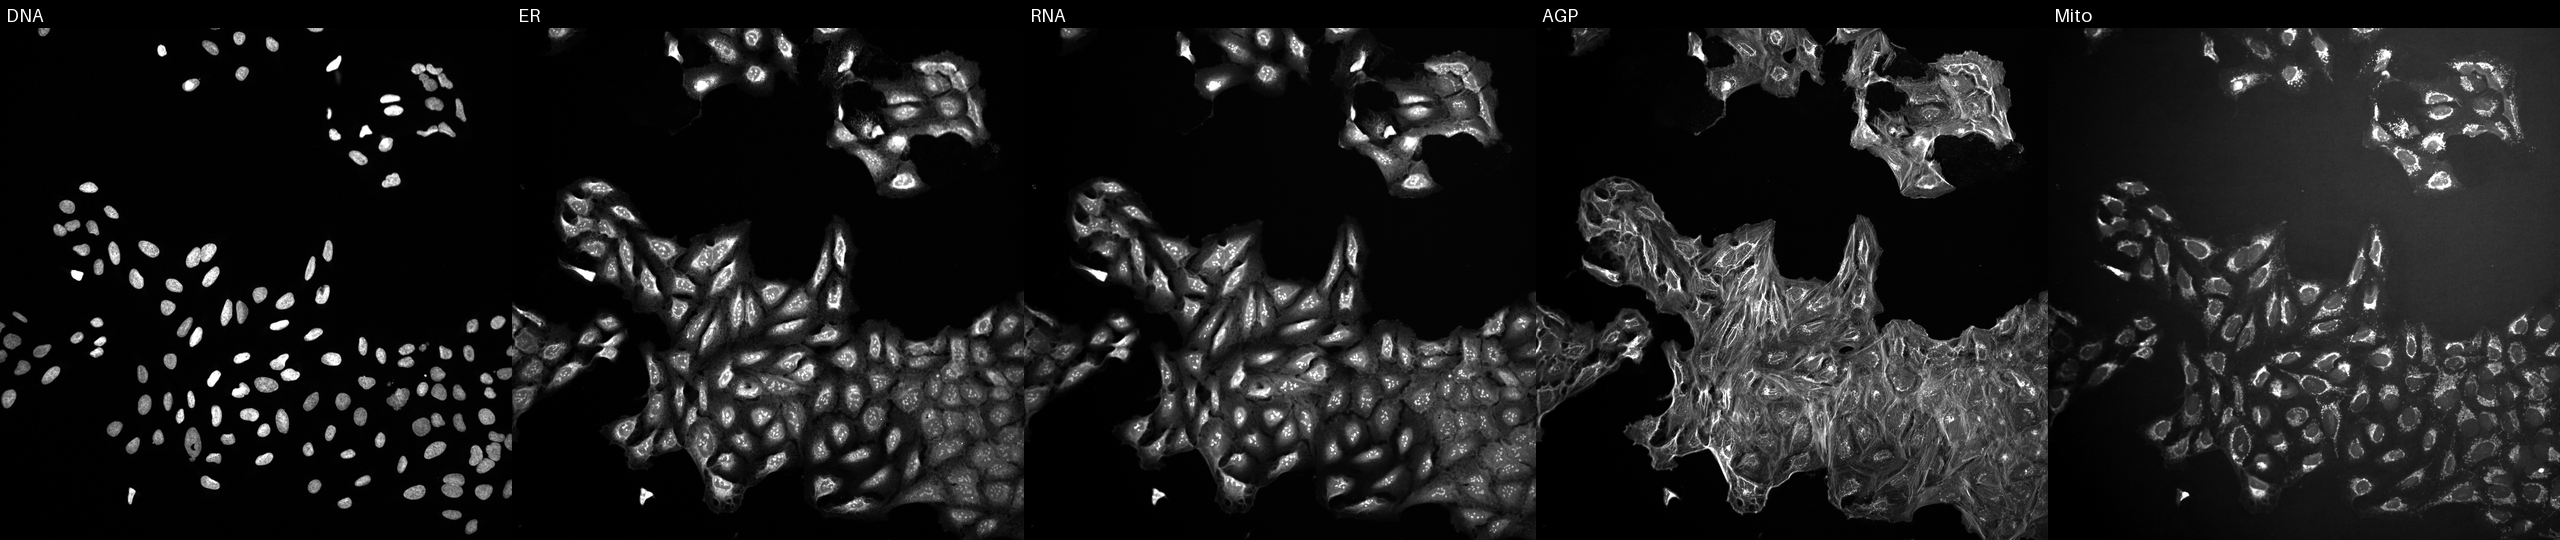
This image strip shows the five Cell Painting channels for a single field of U2OS cells treated with DMSO vehicle only (negative control) (JUMP id JCP2022_033924). From left to right: DNA (nuclei); ER (endoplasmic reticulum); RNA (nucleoli and cytoplasmic RNA); AGP (actin cytoskeleton, Golgi, and plasma membrane); Mito (mitochondria). Source 10, plate Dest210726-160150, well E23.